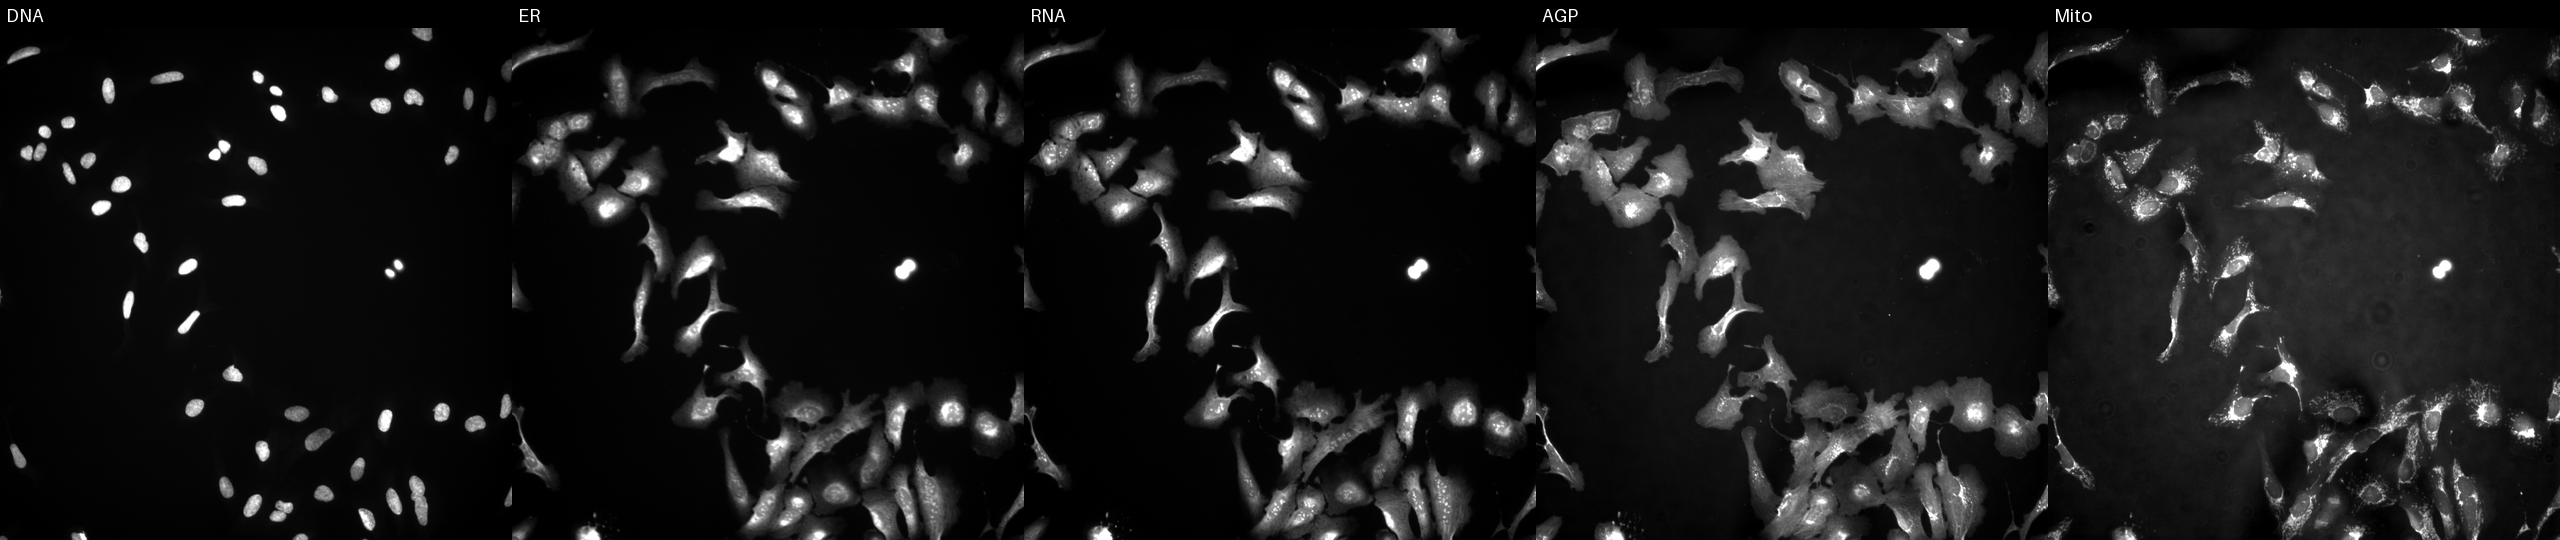
High-content fluorescence microscopy (Cell Painting). Cell line: U2OS. Perturbation: with PTPN9 overexpressed (ORF). From left to right: DNA (nuclei); ER (endoplasmic reticulum); RNA (nucleoli and cytoplasmic RNA); AGP (actin cytoskeleton, Golgi, and plasma membrane); Mito (mitochondria).